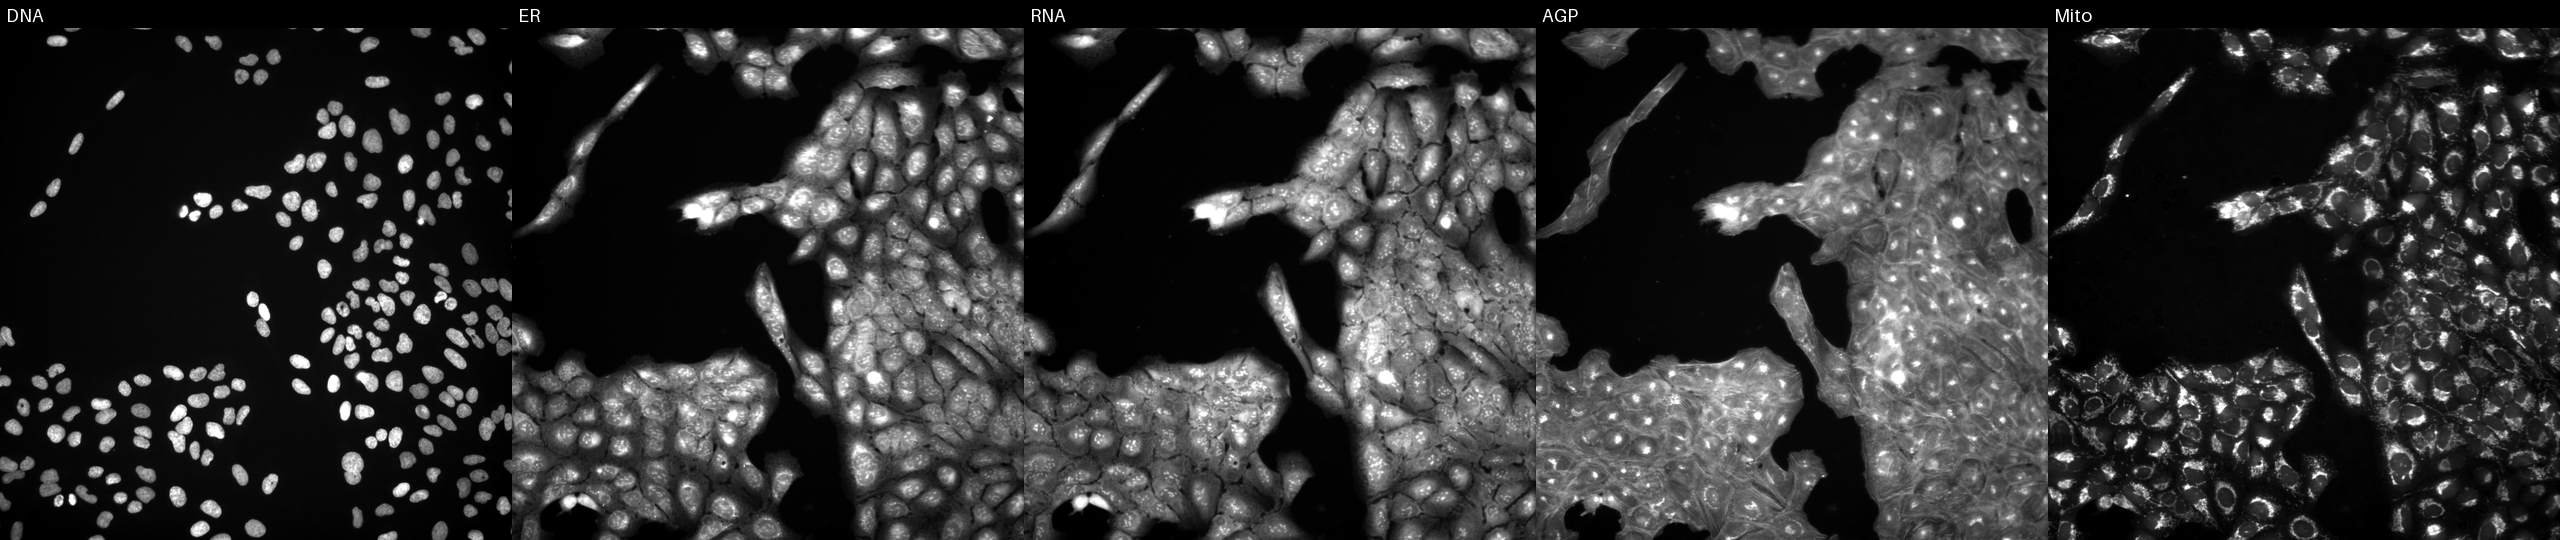
U2OS cells, Cell Painting assay, treated with DMSO vehicle only (negative control). The five panels, left to right, show DNA, ER, RNA, AGP, and Mito. Each panel is percentile-stretched 16-bit fluorescence. Source 3, plate JCPQC051, well F21.